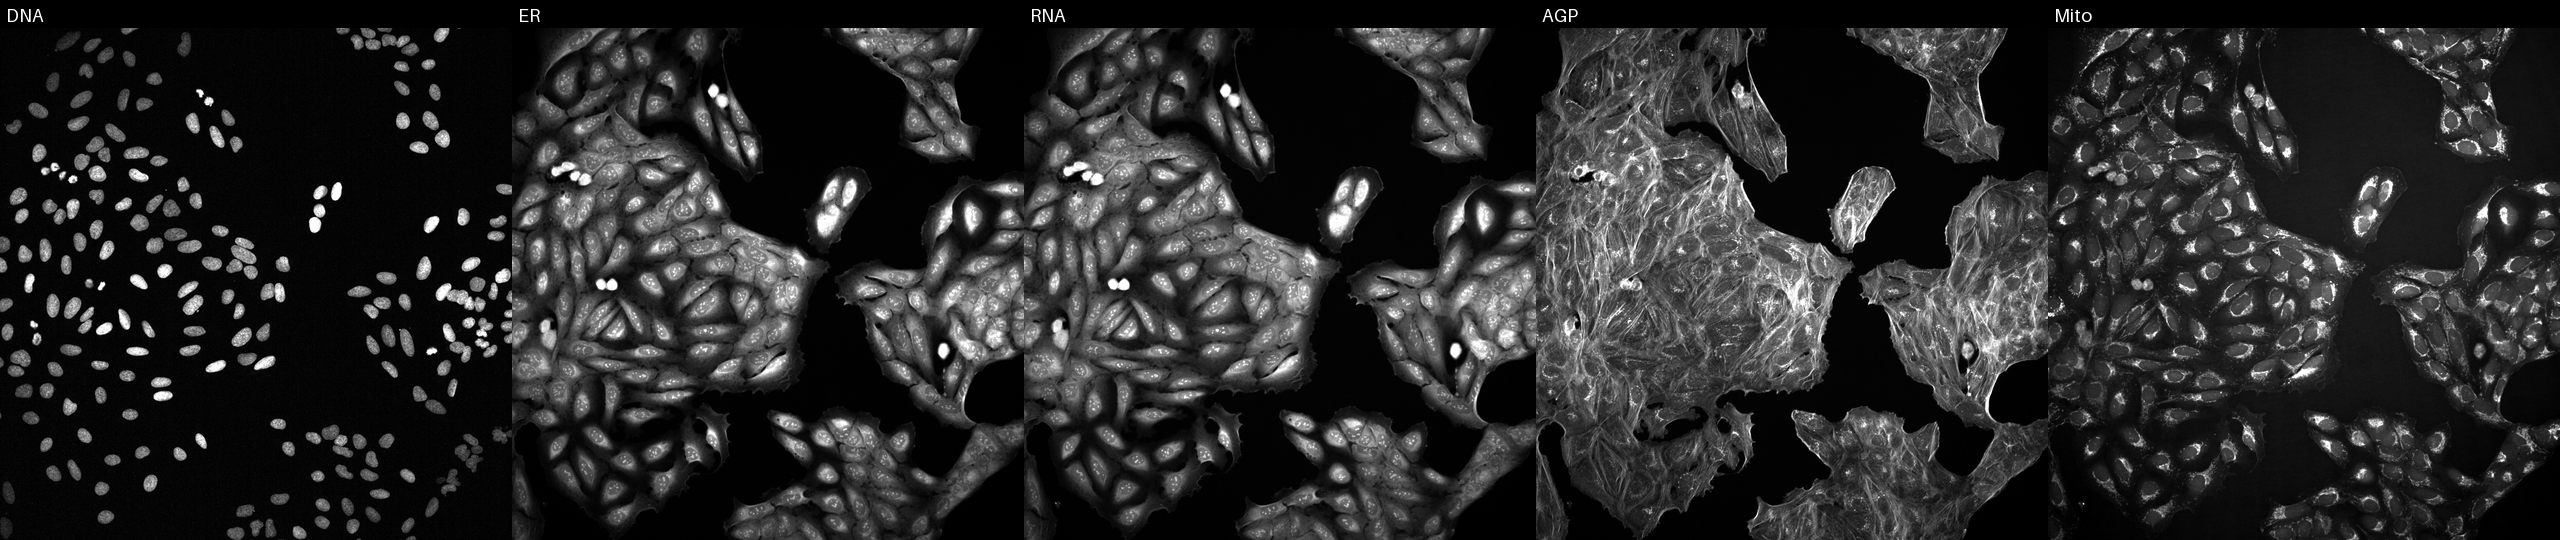
High-content fluorescence microscopy (Cell Painting). Cell line: U2OS. Perturbation: treated with a small-molecule compound (InChIKey YTTRSITWIORIAC-UHFFFAOYSA-N). From left to right: Hoechst 33342, concanavalin A, SYTO 14, phalloidin and WGA, MitoTracker.